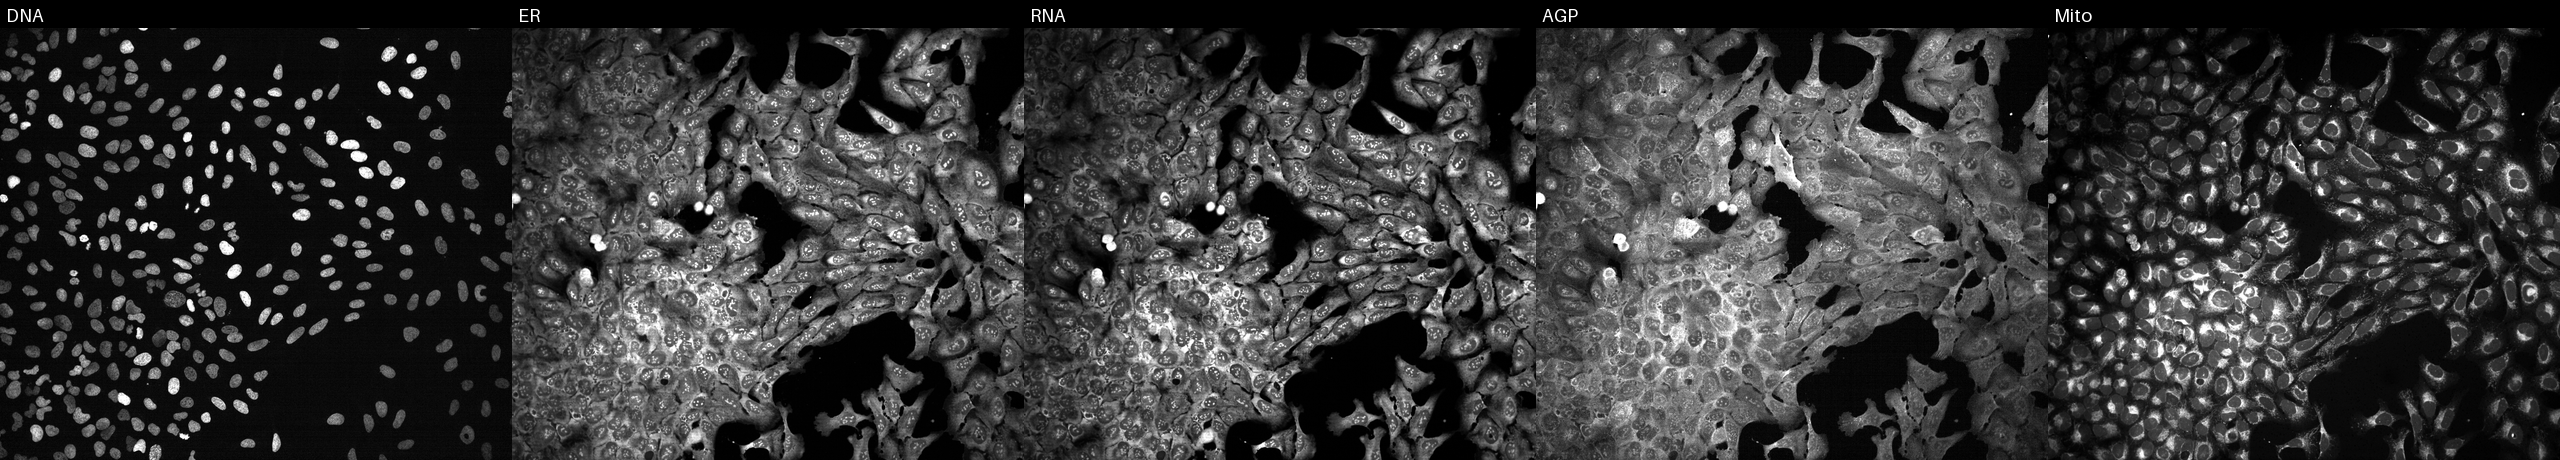
Five-channel Cell Painting image of U2OS cells following CRISPR knockout of PPIL4 (JUMP id JCP2022_805420). The five panels, left to right, show Hoechst 33342, concanavalin A, SYTO 14, phalloidin and WGA, MitoTracker.